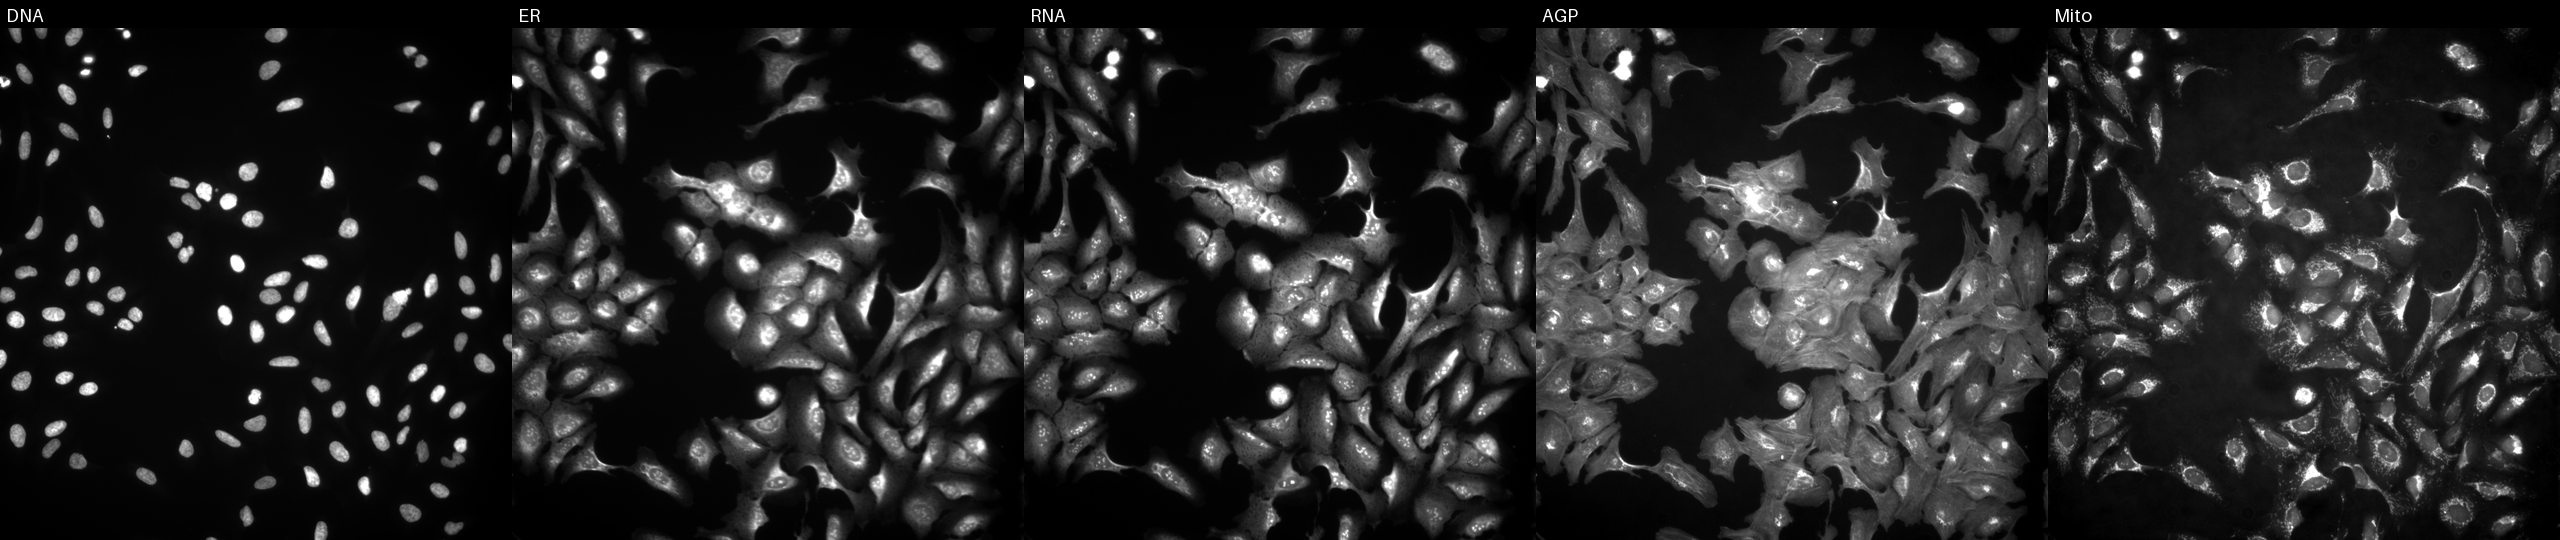
This image strip shows the five Cell Painting channels for a single field of U2OS cells with SLC39A11 overexpressed (ORF) (JUMP id JCP2022_909147). Panels show, left to right, Hoechst 33342, concanavalin A, SYTO 14, phalloidin and WGA, MitoTracker. Source 4, plate BR00123509, well H16.